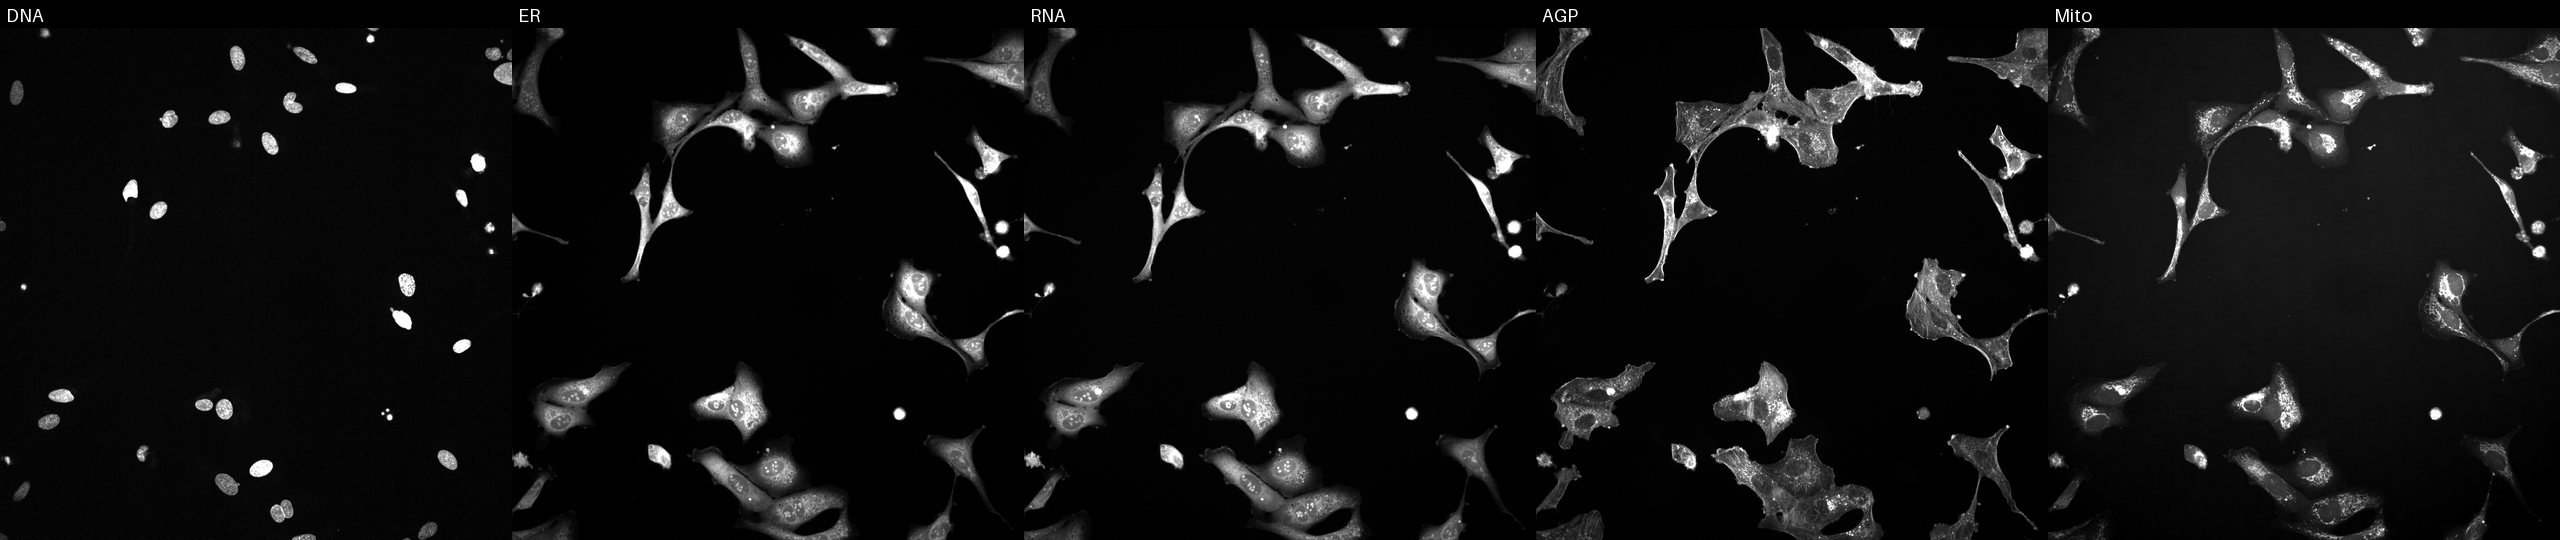
Five-channel Cell Painting image of U2OS cells exposed to a small-molecule compound (InChIKey XQVVPGYIWAGRNI-UHFFFAOYSA-N) [SMILES: CCC1C(=O)N(C)c2c[nH]c(=Nc3ccc(C(=O)NC4CCN(C)CC4)cc3OC)nc2N1C1CCCC1] (JUMP id JCP2022_105442). Panels show, left to right, DNA, ER, RNA, AGP, and Mito. Source 2, plate 1053597936, well D07.